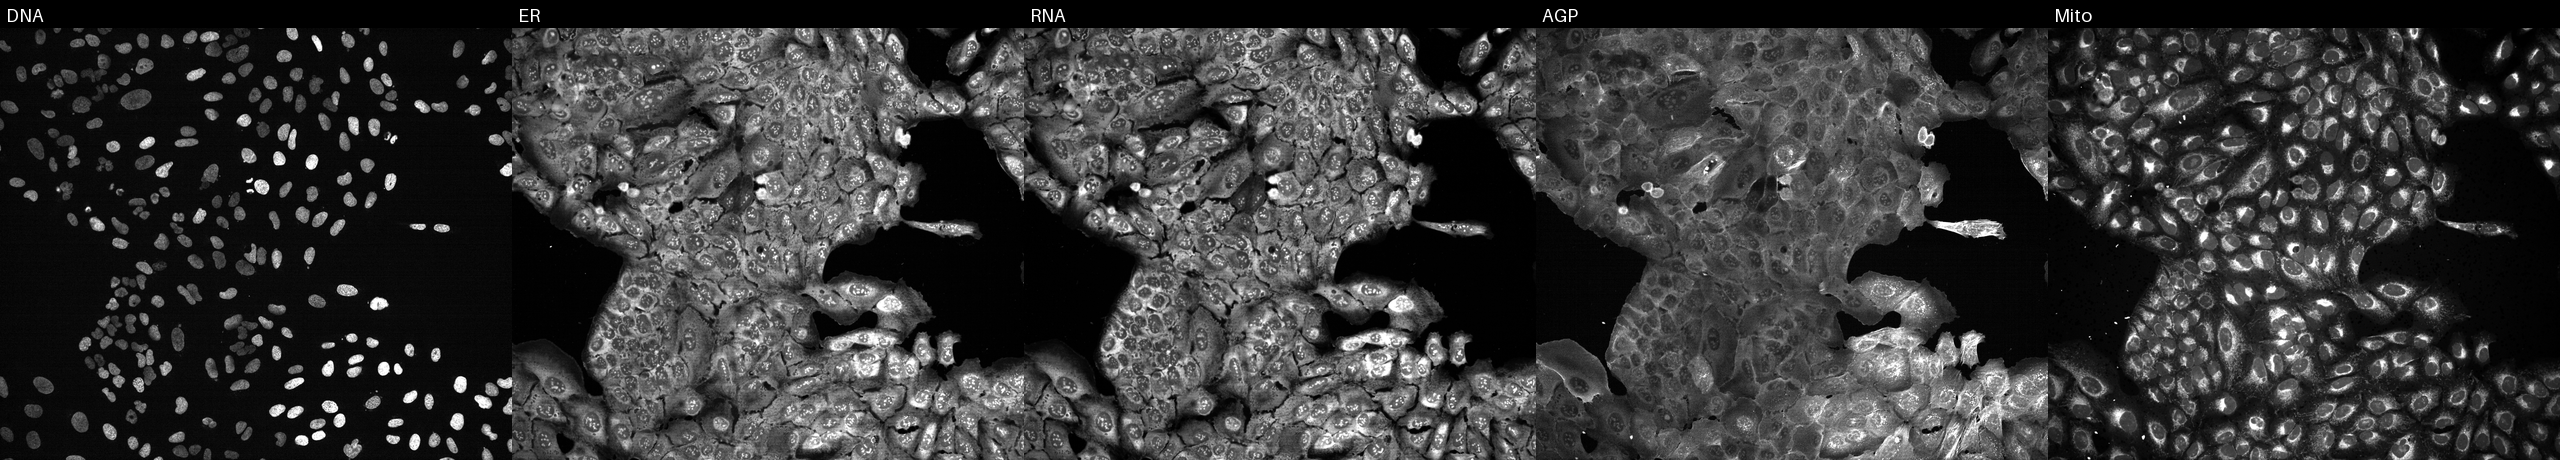
High-content fluorescence microscopy (Cell Painting). Cell line: U2OS. Perturbation: CRISPR-edited to disrupt PTGR2. Channels (left→right): Hoechst 33342, concanavalin A, SYTO 14, phalloidin and WGA, MitoTracker.